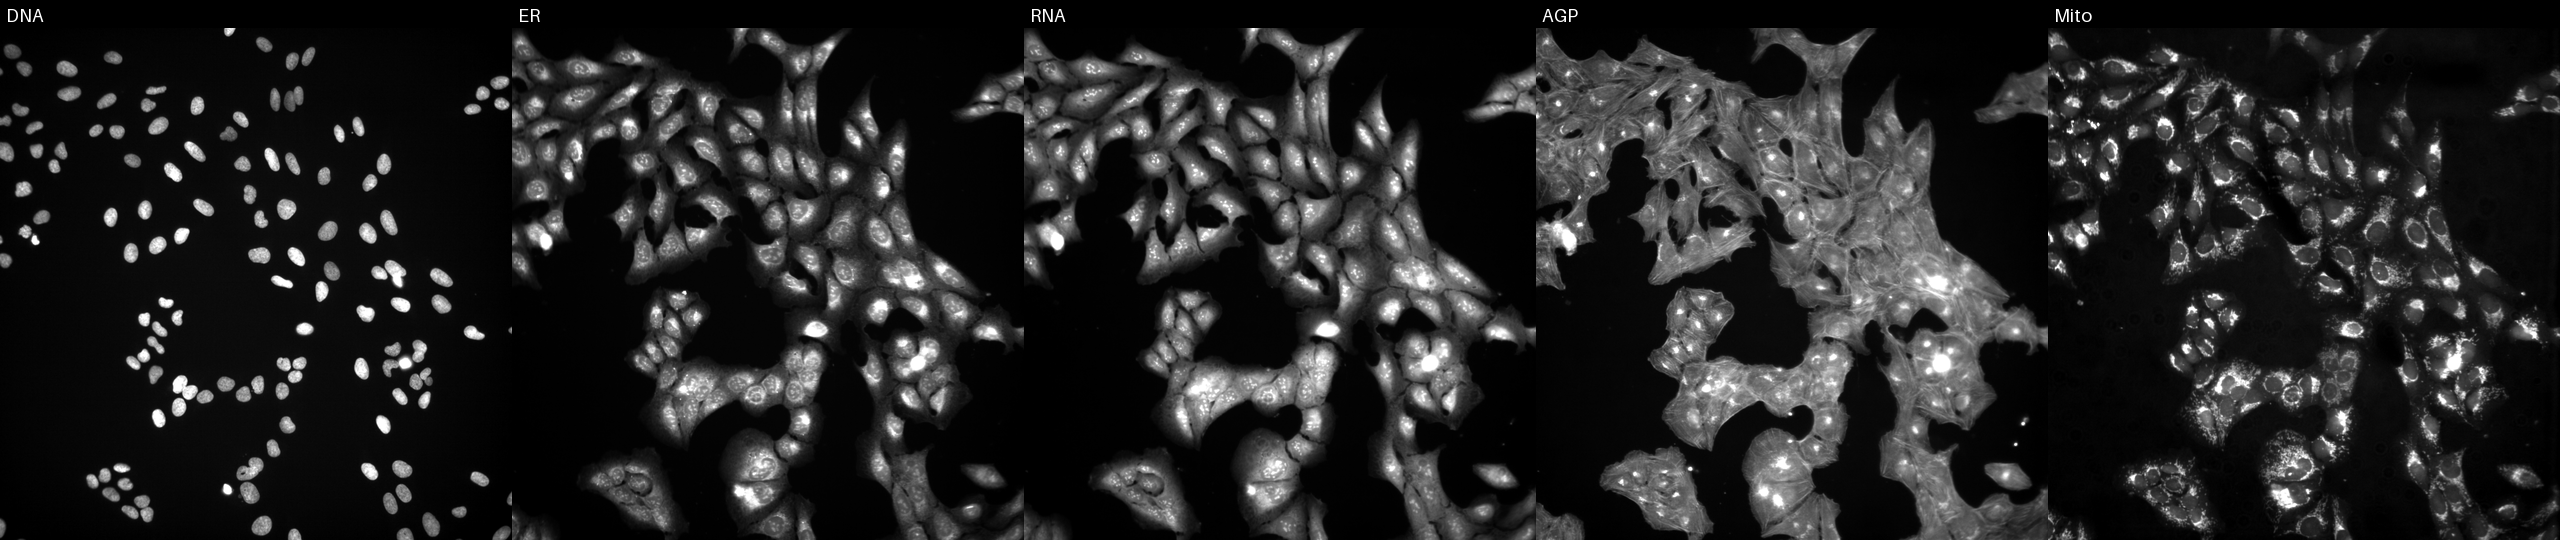
Five-channel Cell Painting image of U2OS cells treated with a small-molecule compound (InChIKey MENNDDDTIIZDDN-UHFFFAOYSA-N) (JUMP id JCP2022_053626). Panels show, left to right, DNA, ER, RNA, AGP, and Mito. Source 3, plate JCPQC053, well O01.